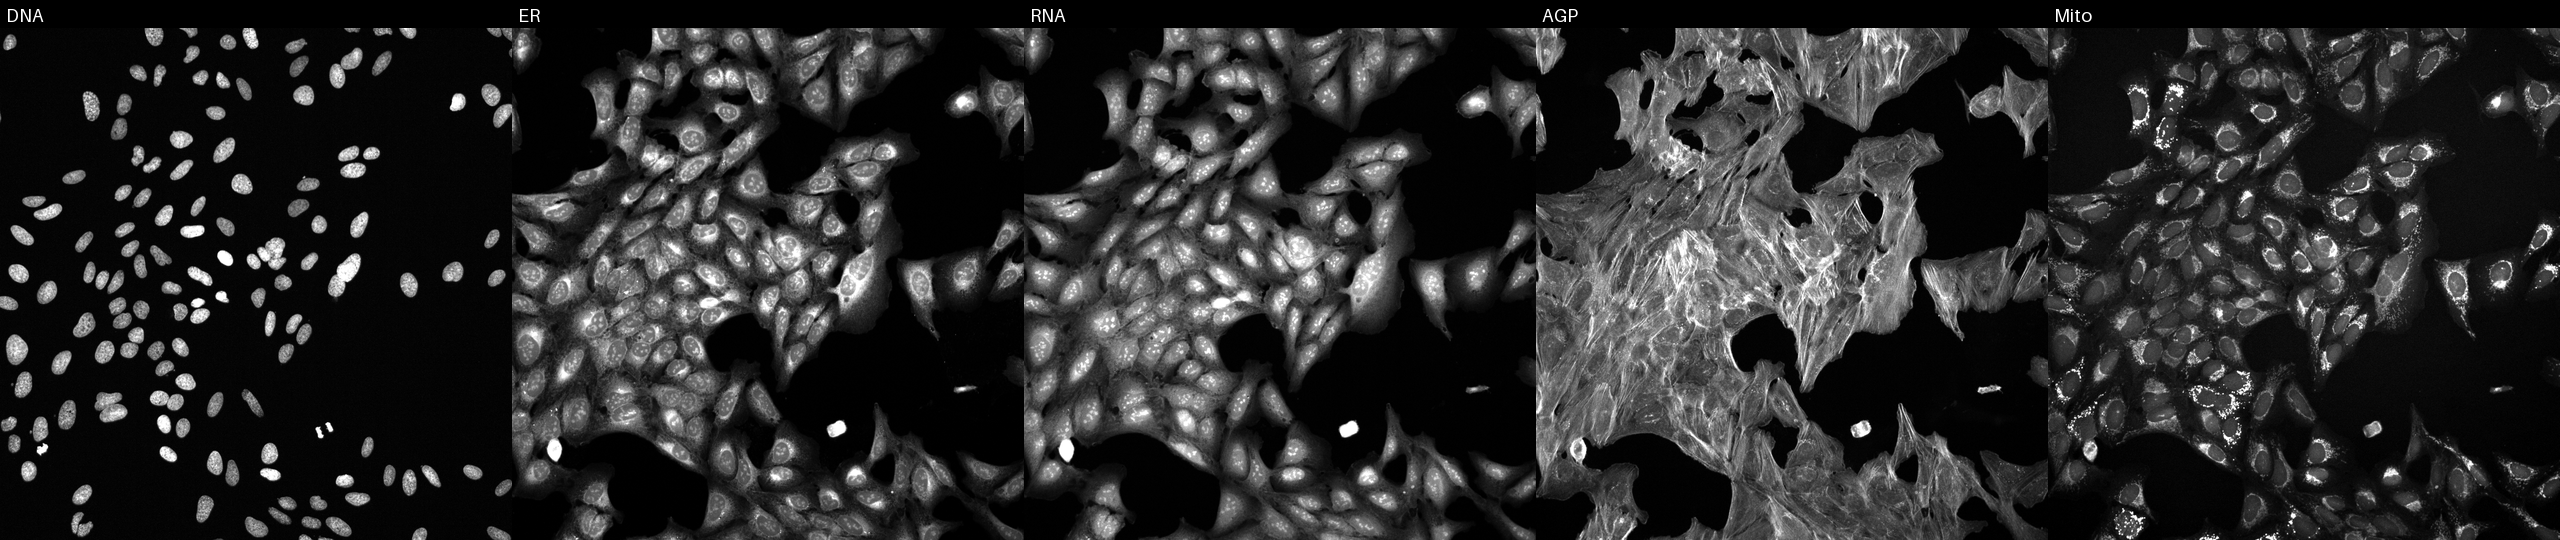
JUMP Cell Painting — COMPOUND plate. U2OS cells exposed to a small-molecule compound (InChIKey JWNMHXRQCRSCDH-UHFFFAOYSA-N) (JUMP id JCP2022_042594). Channels (left→right): DNA (nuclei); ER (endoplasmic reticulum); RNA (nucleoli and cytoplasmic RNA); AGP (actin cytoskeleton, Golgi, and plasma membrane); Mito (mitochondria).